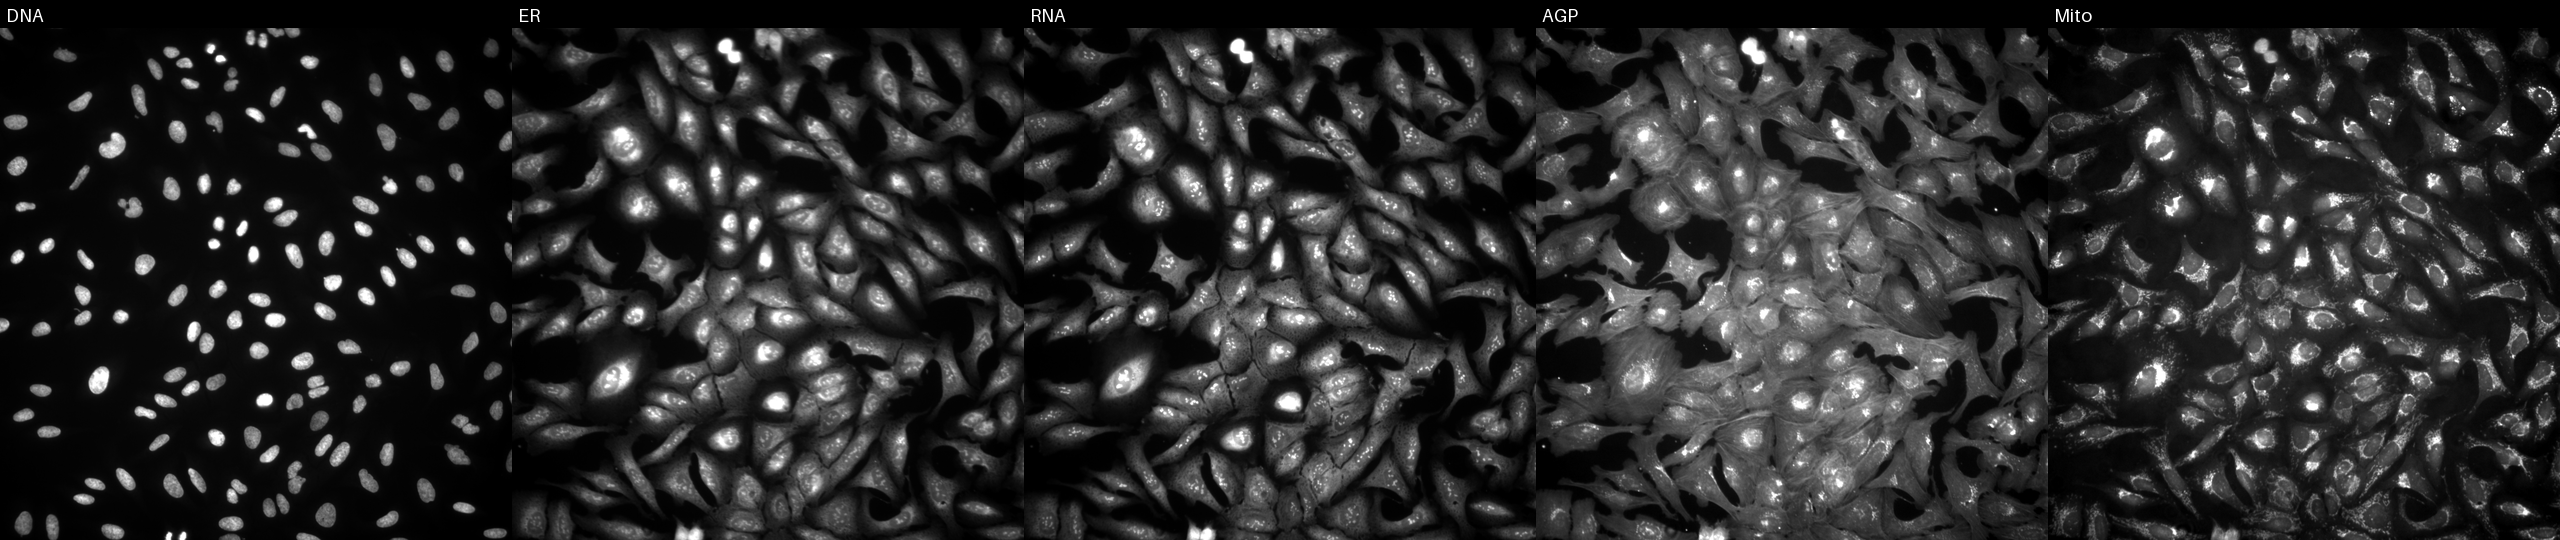
U2OS cells, Cell Painting assay, overexpressing RAB11B via ORF transduction. From left to right: DNA, ER, RNA, AGP, and Mito. Each panel is percentile-stretched 16-bit fluorescence.